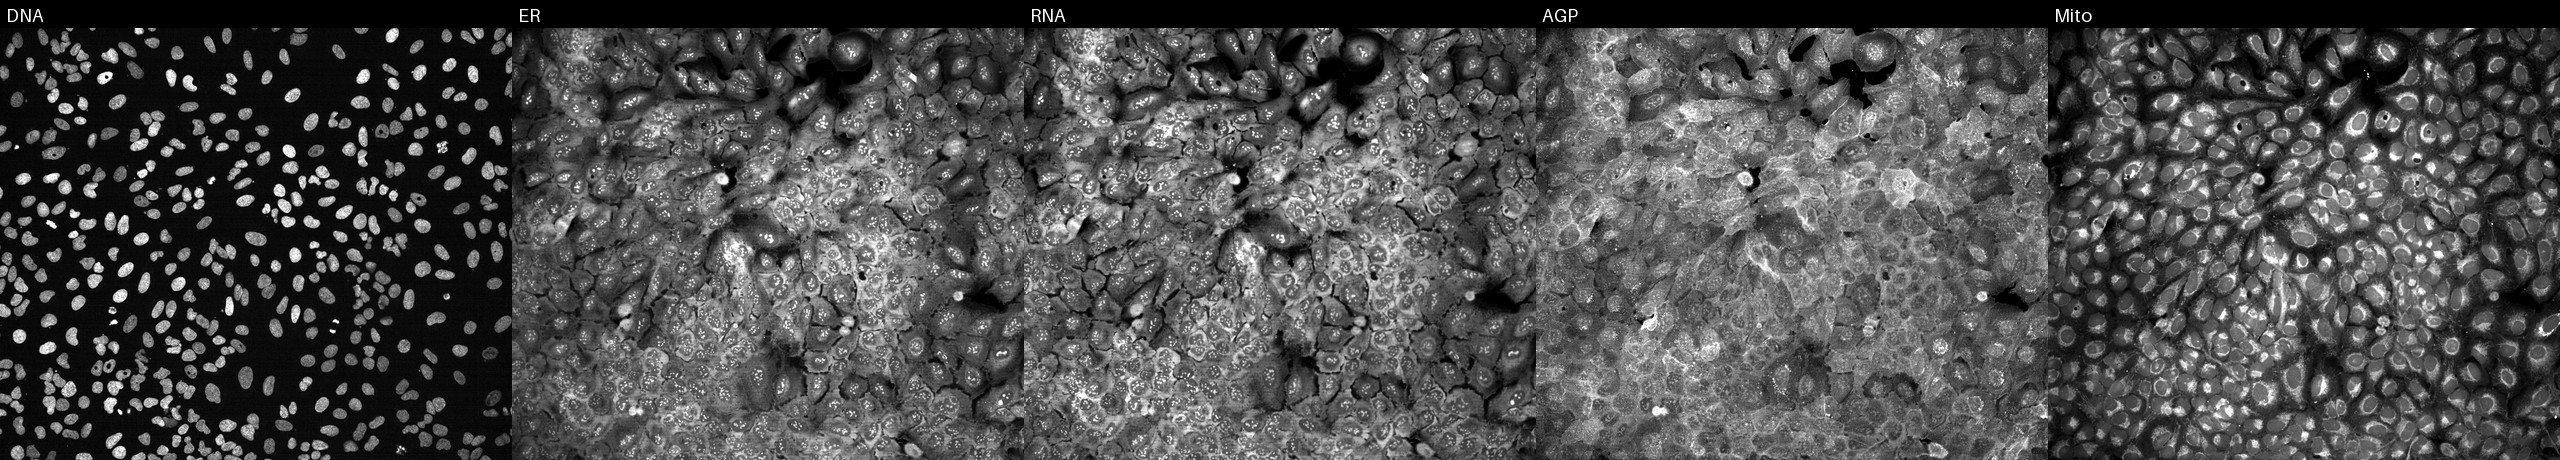
The five panels, left to right, show DNA (nuclei); ER (endoplasmic reticulum); RNA (nucleoli and cytoplasmic RNA); AGP (actin cytoskeleton, Golgi, and plasma membrane); Mito (mitochondria). U2OS osteosarcoma cells CRISPR-edited to disrupt CBX8. Cell Painting assay, JUMP-CP dataset.